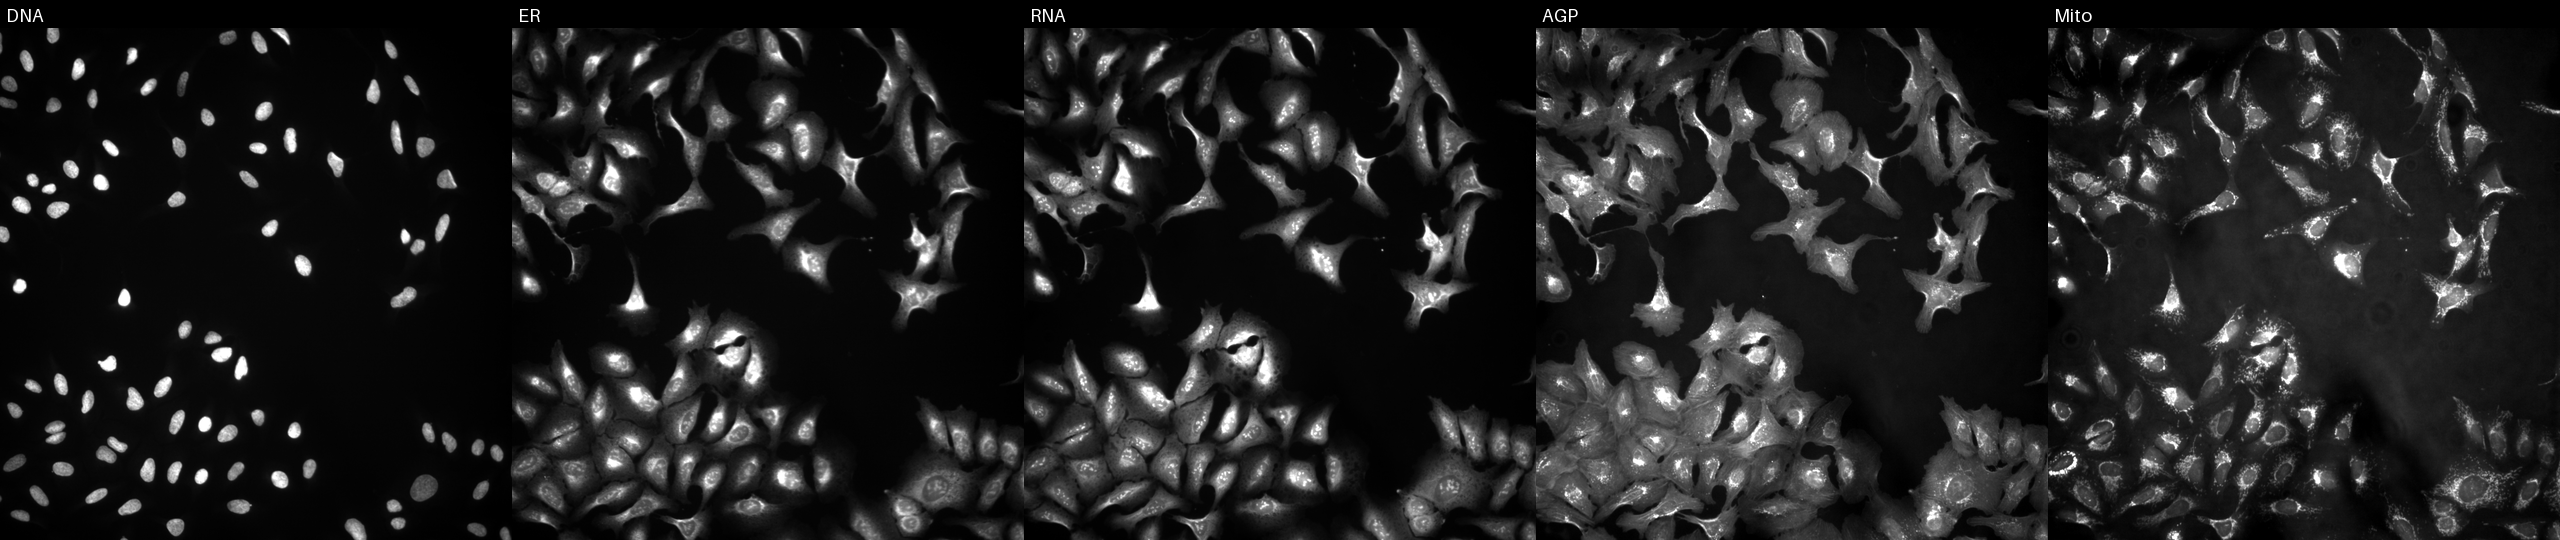
JUMP Cell Painting — ORF plate. U2OS cells with LHPP overexpressed (ORF). The five panels, left to right, show DNA (nuclei); ER (endoplasmic reticulum); RNA (nucleoli and cytoplasmic RNA); AGP (actin cytoskeleton, Golgi, and plasma membrane); Mito (mitochondria). Source 4, plate BR00121543, well F24.